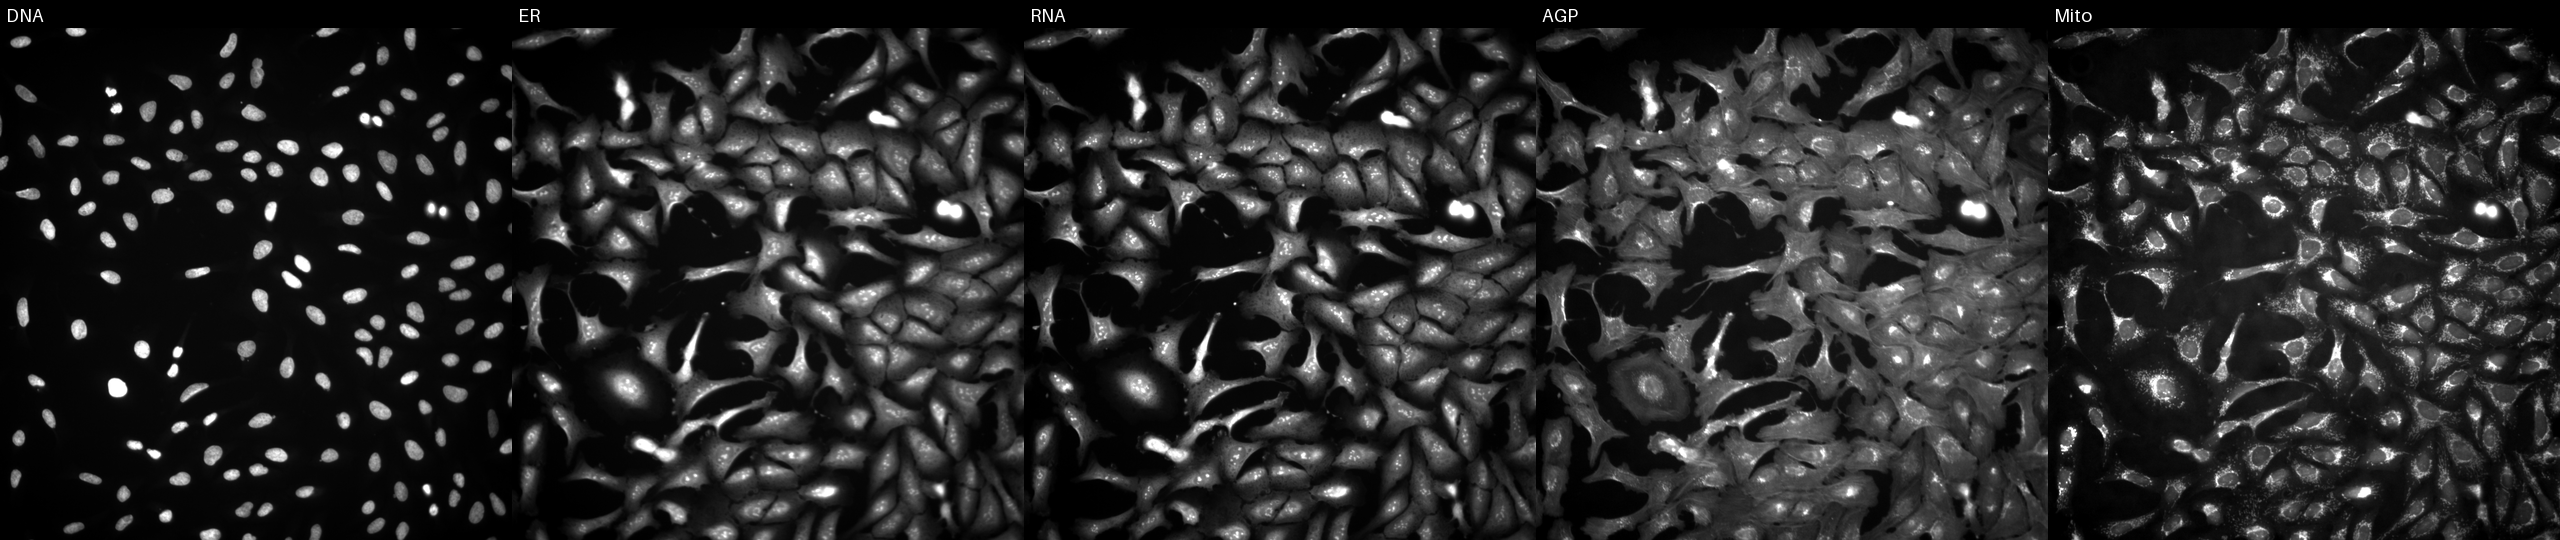
High-content fluorescence microscopy (Cell Painting). Cell line: U2OS. Perturbation: transduced with an ORF construct for ZNF354A. Panels show, left to right, DNA, ER, RNA, AGP, and Mito. Source 4, plate BR00117035, well A14.